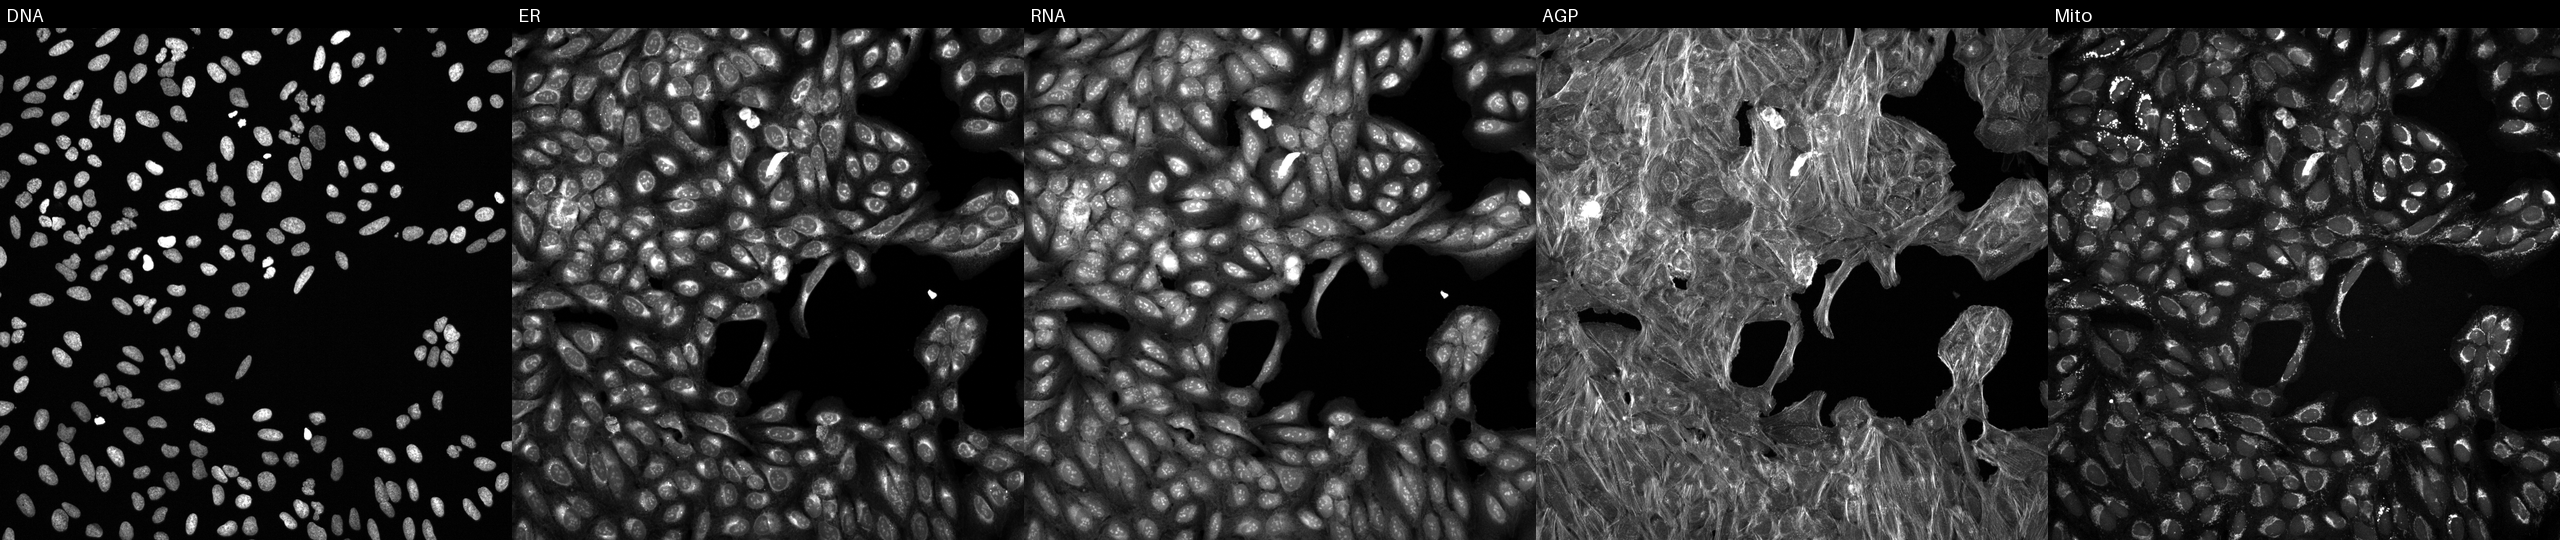
JUMP Cell Painting — COMPOUND plate. U2OS cells treated with a small-molecule compound (InChIKey IMJOQHQCNMLXMZ-UHFFFAOYSA-N) (JUMP id JCP2022_035974). Channels (left→right): DNA (nuclei); ER (endoplasmic reticulum); RNA (nucleoli and cytoplasmic RNA); AGP (actin cytoskeleton, Golgi, and plasma membrane); Mito (mitochondria).